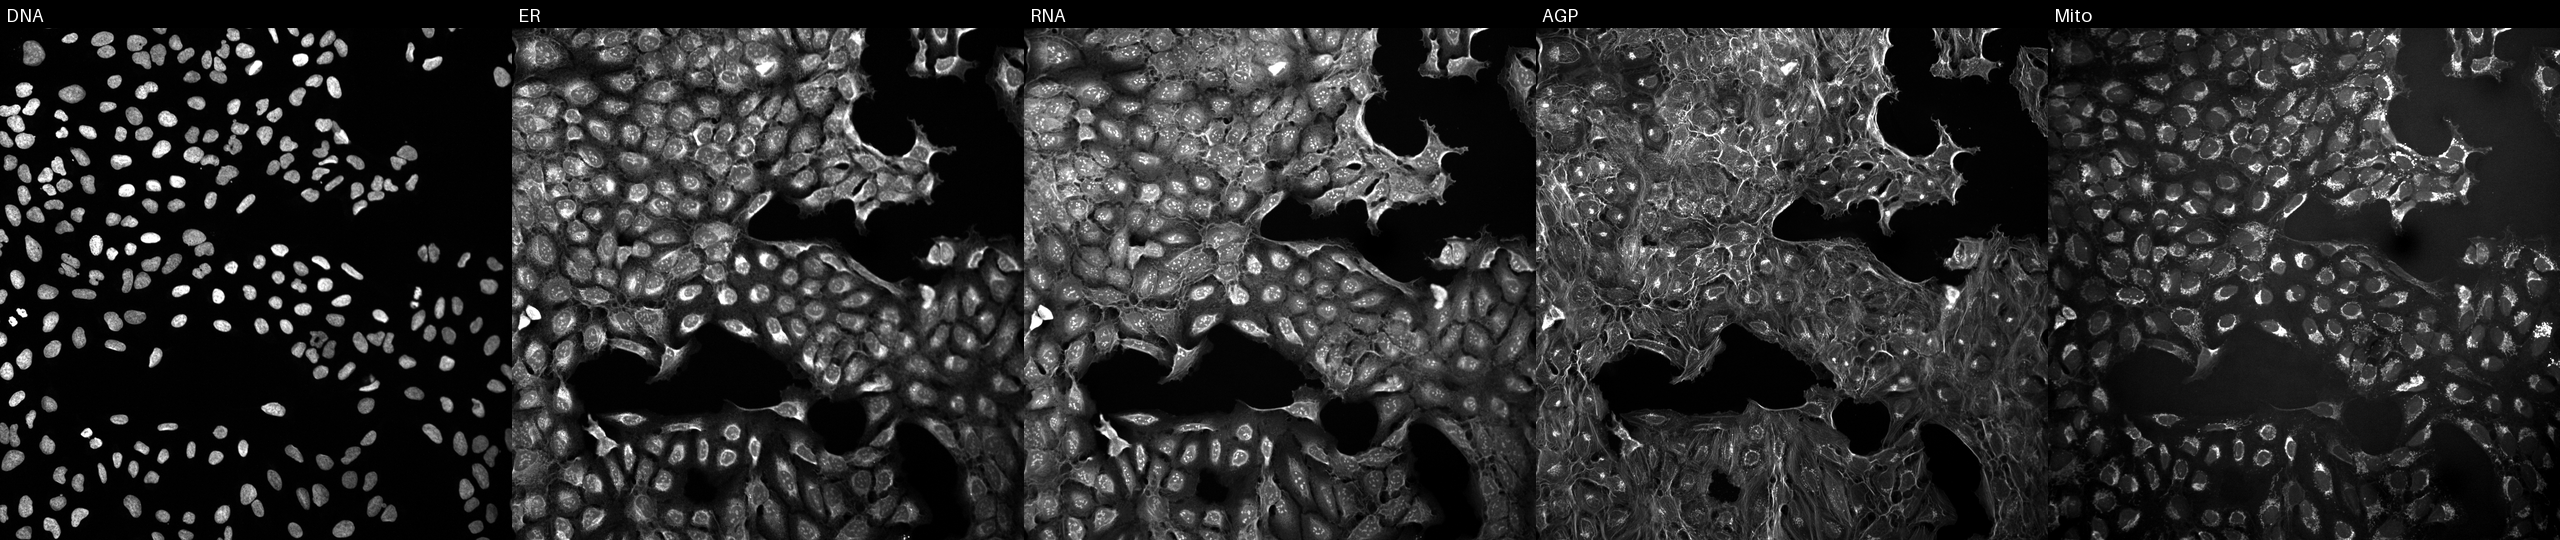
This image strip shows the five Cell Painting channels for a single field of U2OS cells in an empty control well (no perturbation) (JUMP id JCP2022_999999). The five panels, left to right, show DNA, ER, RNA, AGP, and Mito.